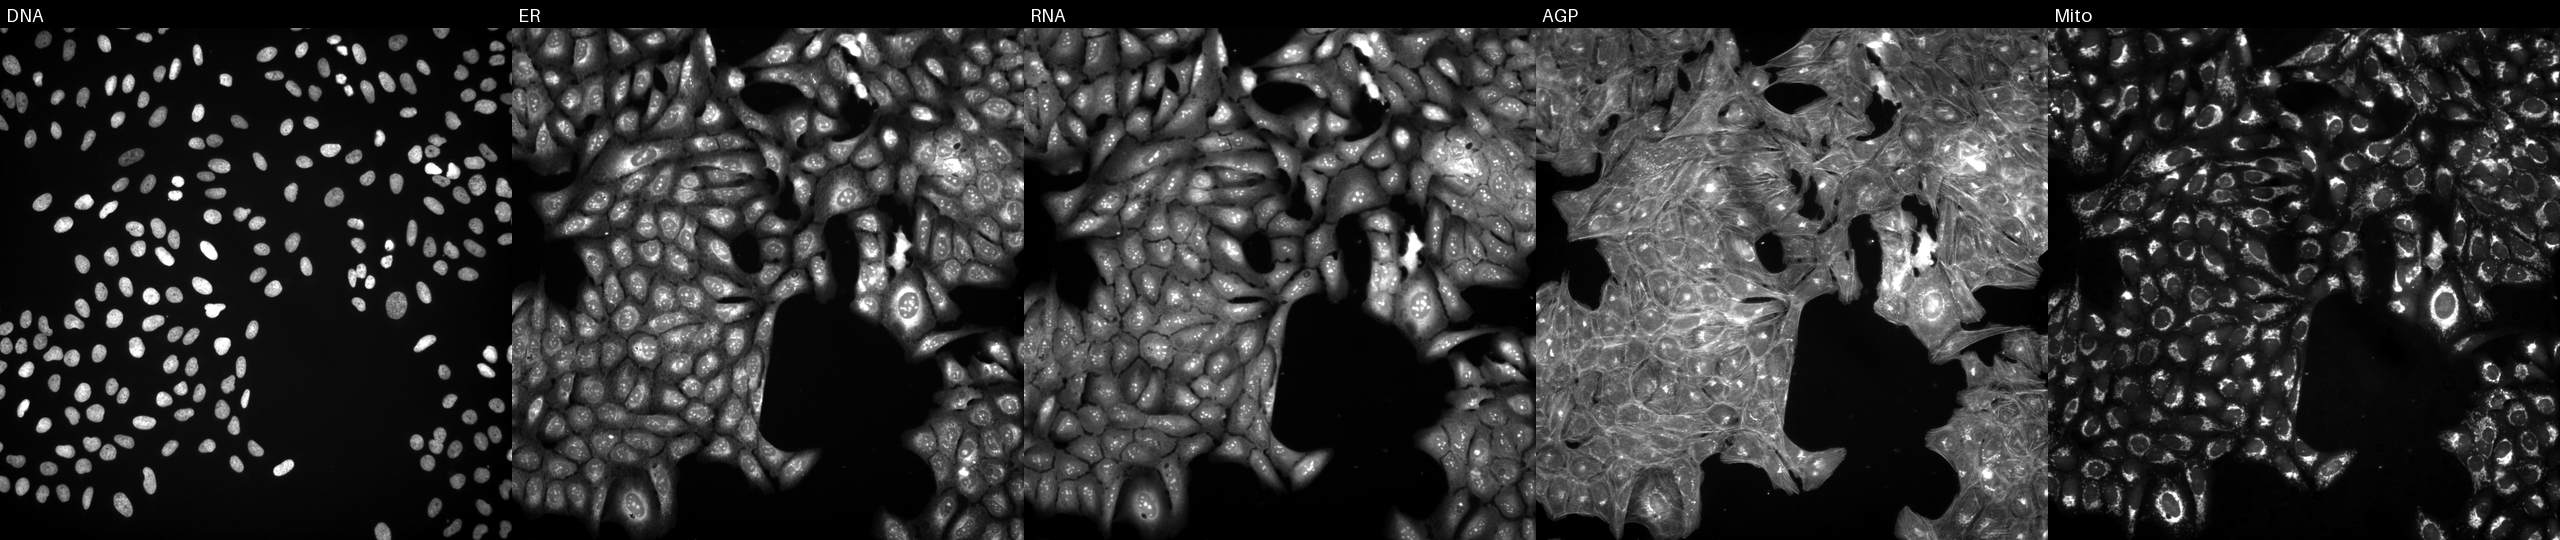
JUMP Cell Painting — TARGET2 plate. U2OS cells perturbed with a small-molecule compound. From left to right: Hoechst 33342, concanavalin A, SYTO 14, phalloidin and WGA, MitoTracker.